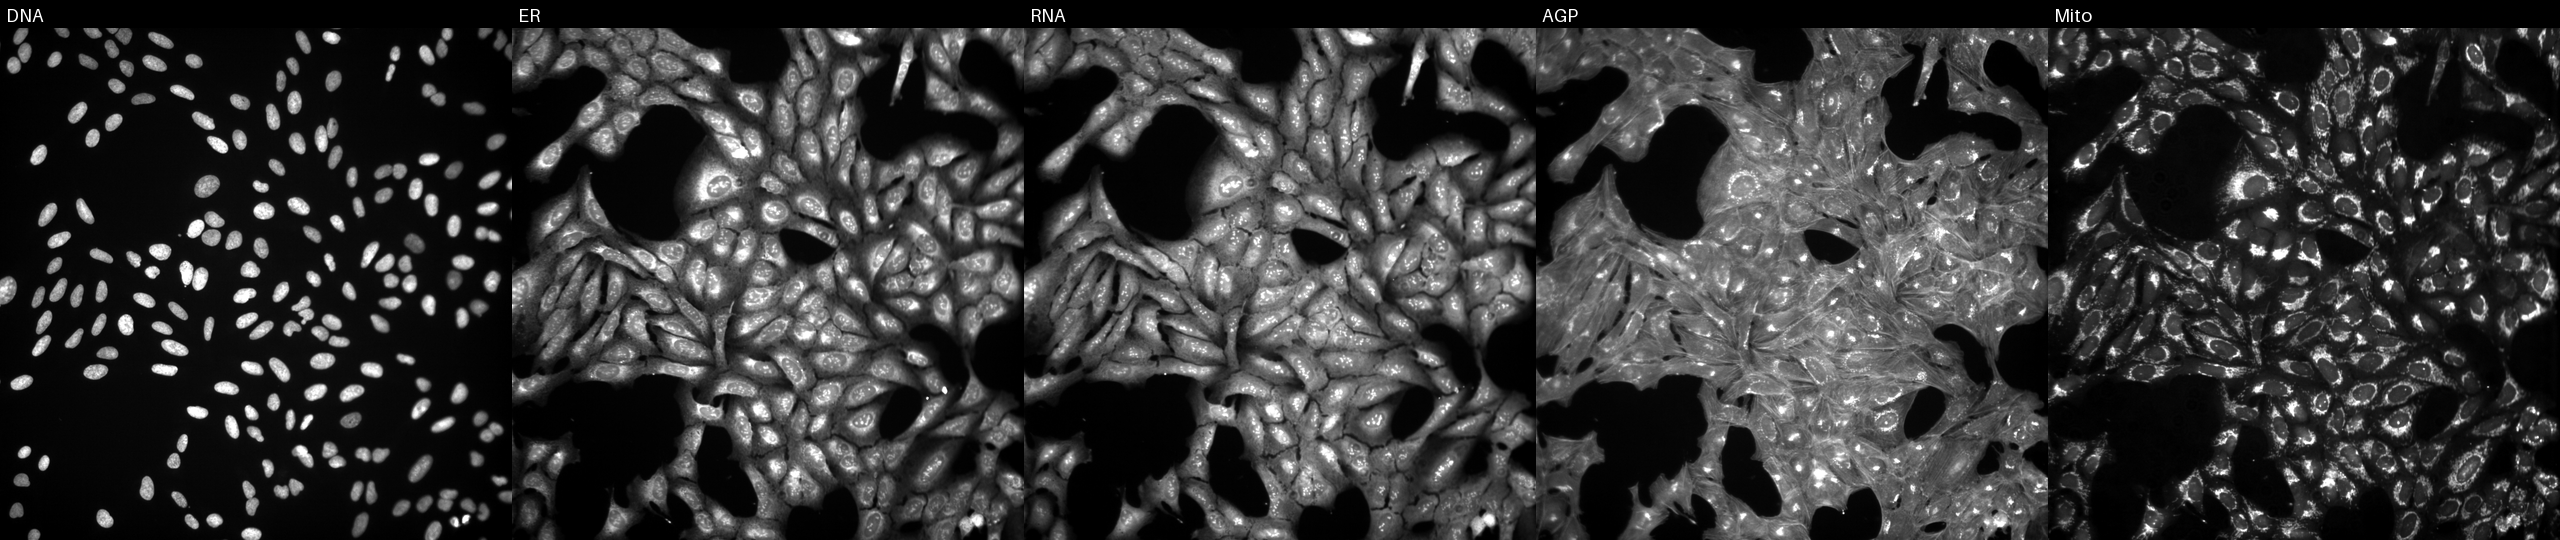
Five-channel Cell Painting image of U2OS cells exposed to the positive-control compound dexamethasone. Channels (left→right): DNA (nuclei); ER (endoplasmic reticulum); RNA (nucleoli and cytoplasmic RNA); AGP (actin cytoskeleton, Golgi, and plasma membrane); Mito (mitochondria).